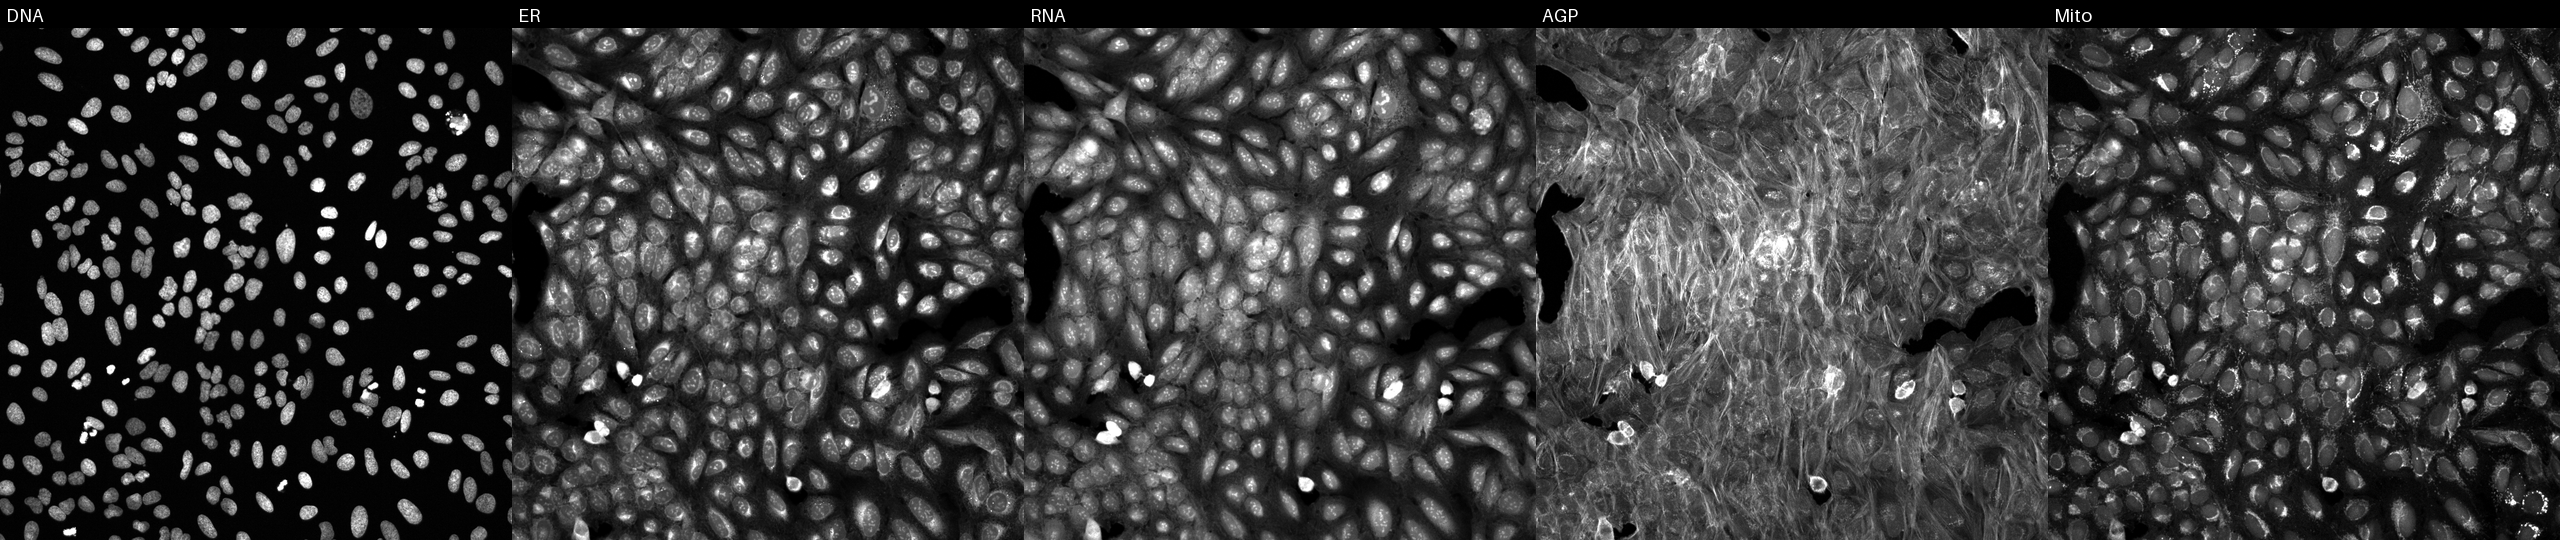
This image strip shows the five Cell Painting channels for a single field of U2OS cells treated with a small-molecule compound (InChIKey NLSSUSRERAMBTA-UHFFFAOYSA-N). Channels (left→right): DNA, ER, RNA, AGP, and Mito. Source 6, plate 110000294901, well O19.